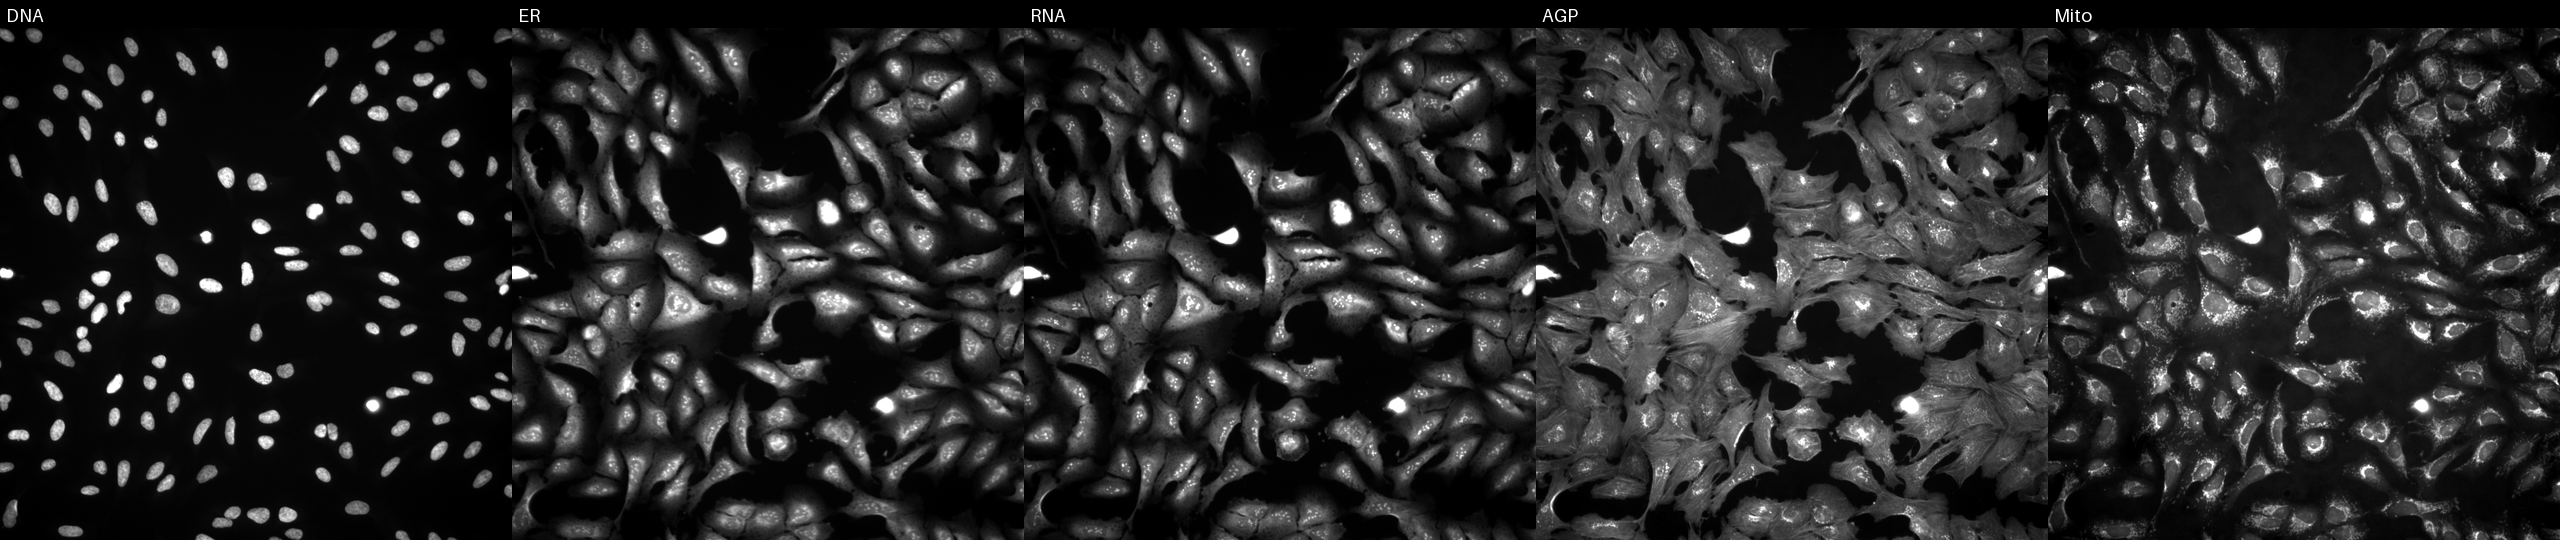
JUMP Cell Painting — ORF plate. U2OS cells transduced with an ORF construct for PUF60 (JUMP id JCP2022_902522). From left to right: Hoechst 33342, concanavalin A, SYTO 14, phalloidin and WGA, MitoTracker. Source 4, plate BR00124784, well O08.